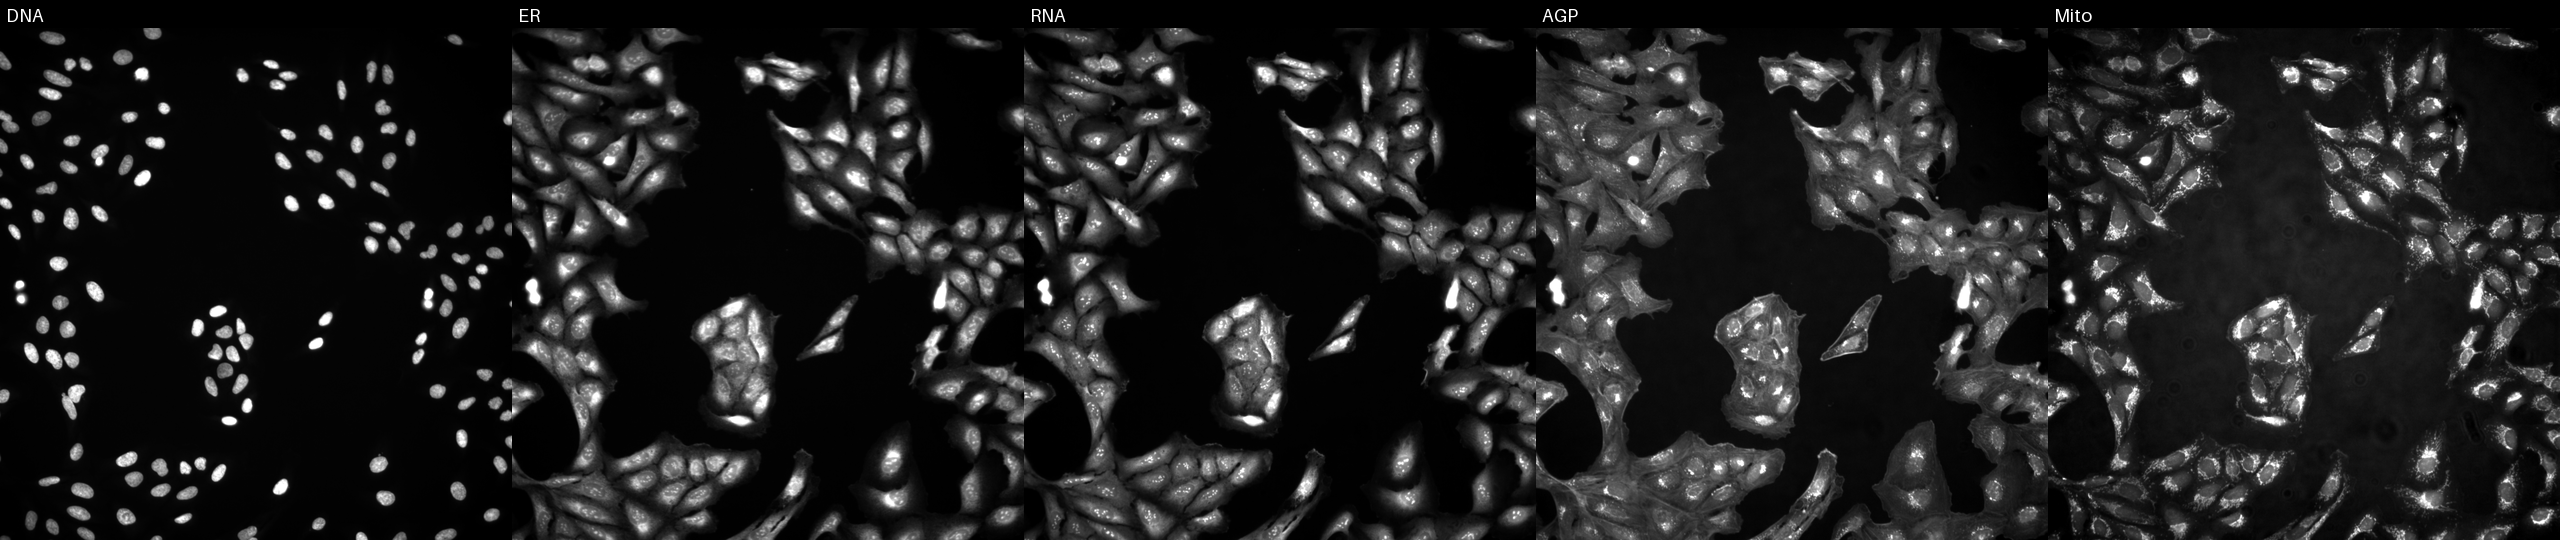
From left to right: Hoechst 33342, concanavalin A, SYTO 14, phalloidin and WGA, MitoTracker. U2OS osteosarcoma cells in an empty control well (no perturbation) (JUMP id JCP2022_999999). Cell Painting assay, JUMP-CP dataset.